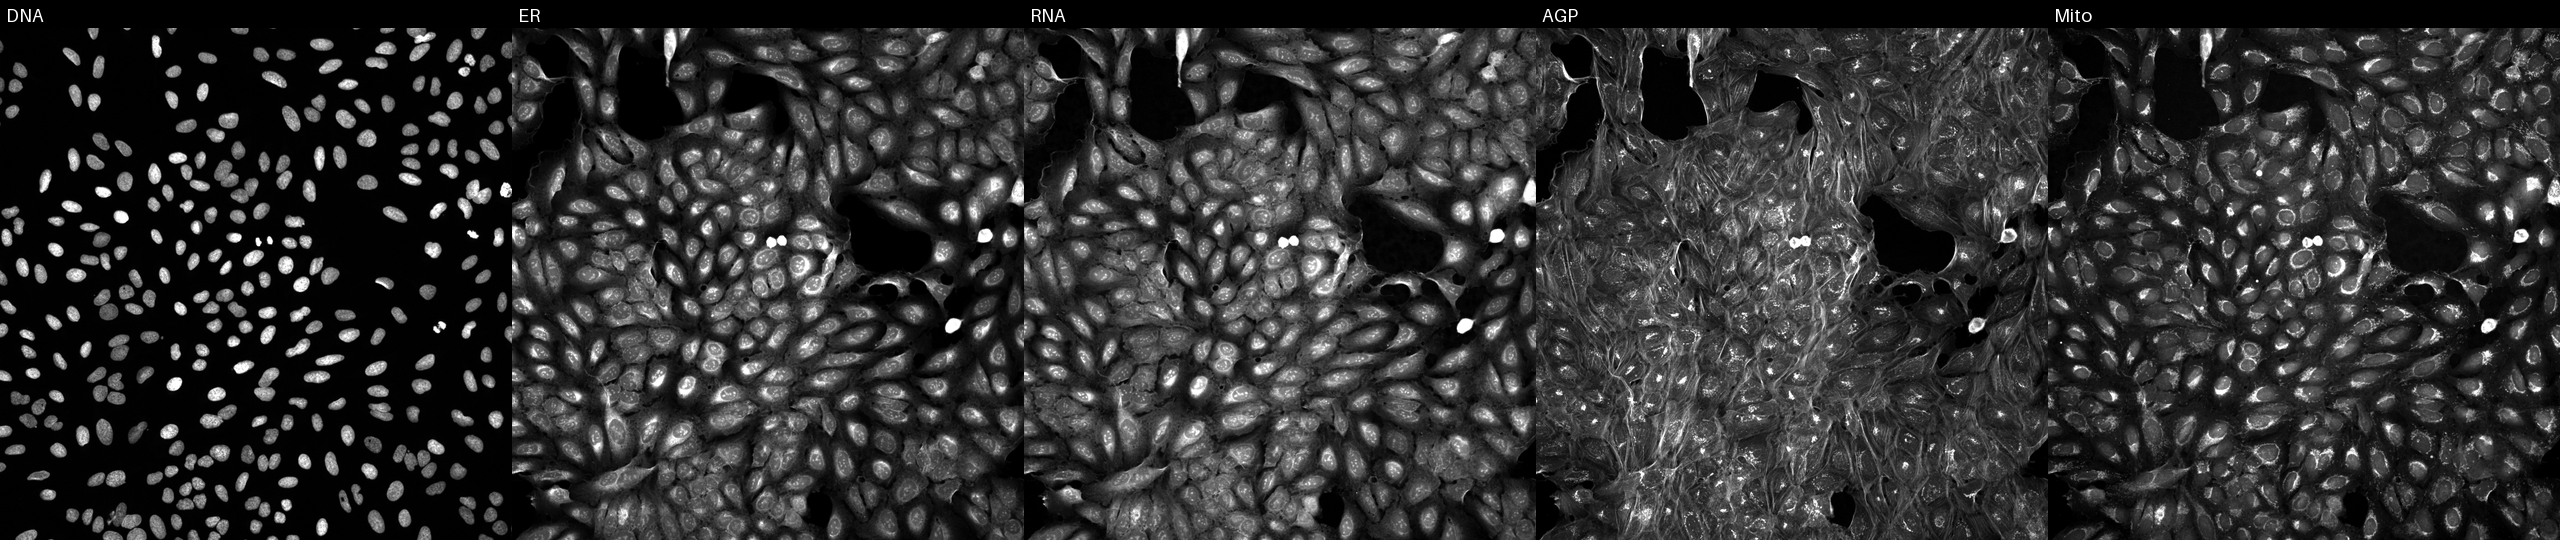
U2OS cells, Cell Painting assay, perturbed with a small-molecule compound (InChIKey XNOPRXBHLZRZKH-UHFFFAOYSA-N) (JUMP id JCP2022_104794). Channels (left→right): DNA (nuclei); ER (endoplasmic reticulum); RNA (nucleoli and cytoplasmic RNA); AGP (actin cytoskeleton, Golgi, and plasma membrane); Mito (mitochondria). Each panel is percentile-stretched 16-bit fluorescence. Source 5, plate ACPJUM051, well D21.